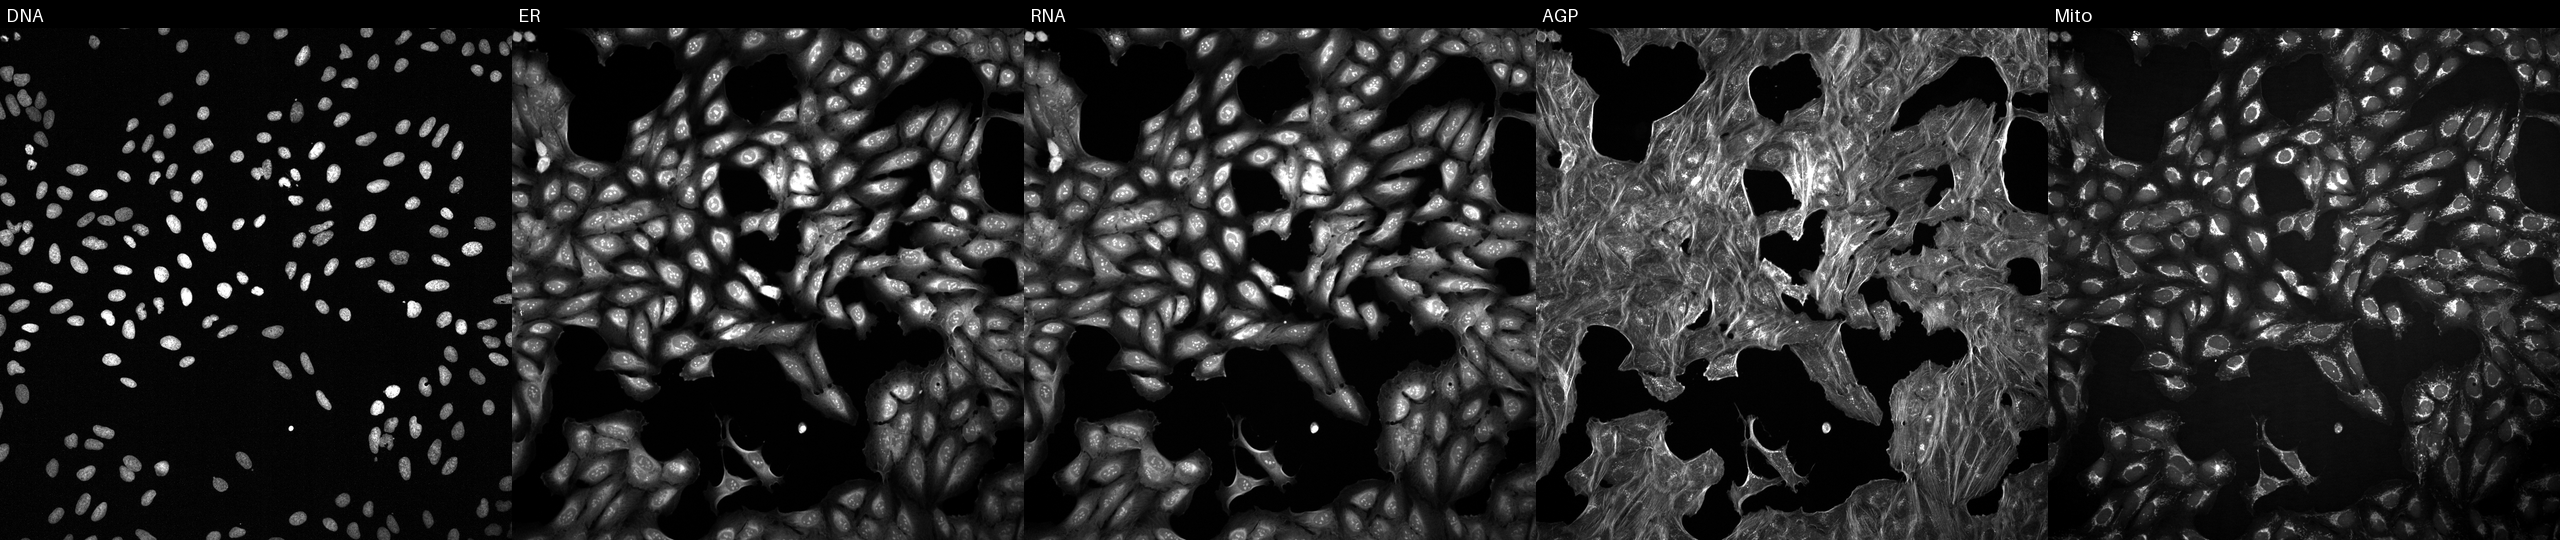
Channels (left→right): Hoechst 33342, concanavalin A, SYTO 14, phalloidin and WGA, MitoTracker. U2OS osteosarcoma cells perturbed with a small-molecule compound. Cell Painting assay, JUMP-CP dataset.